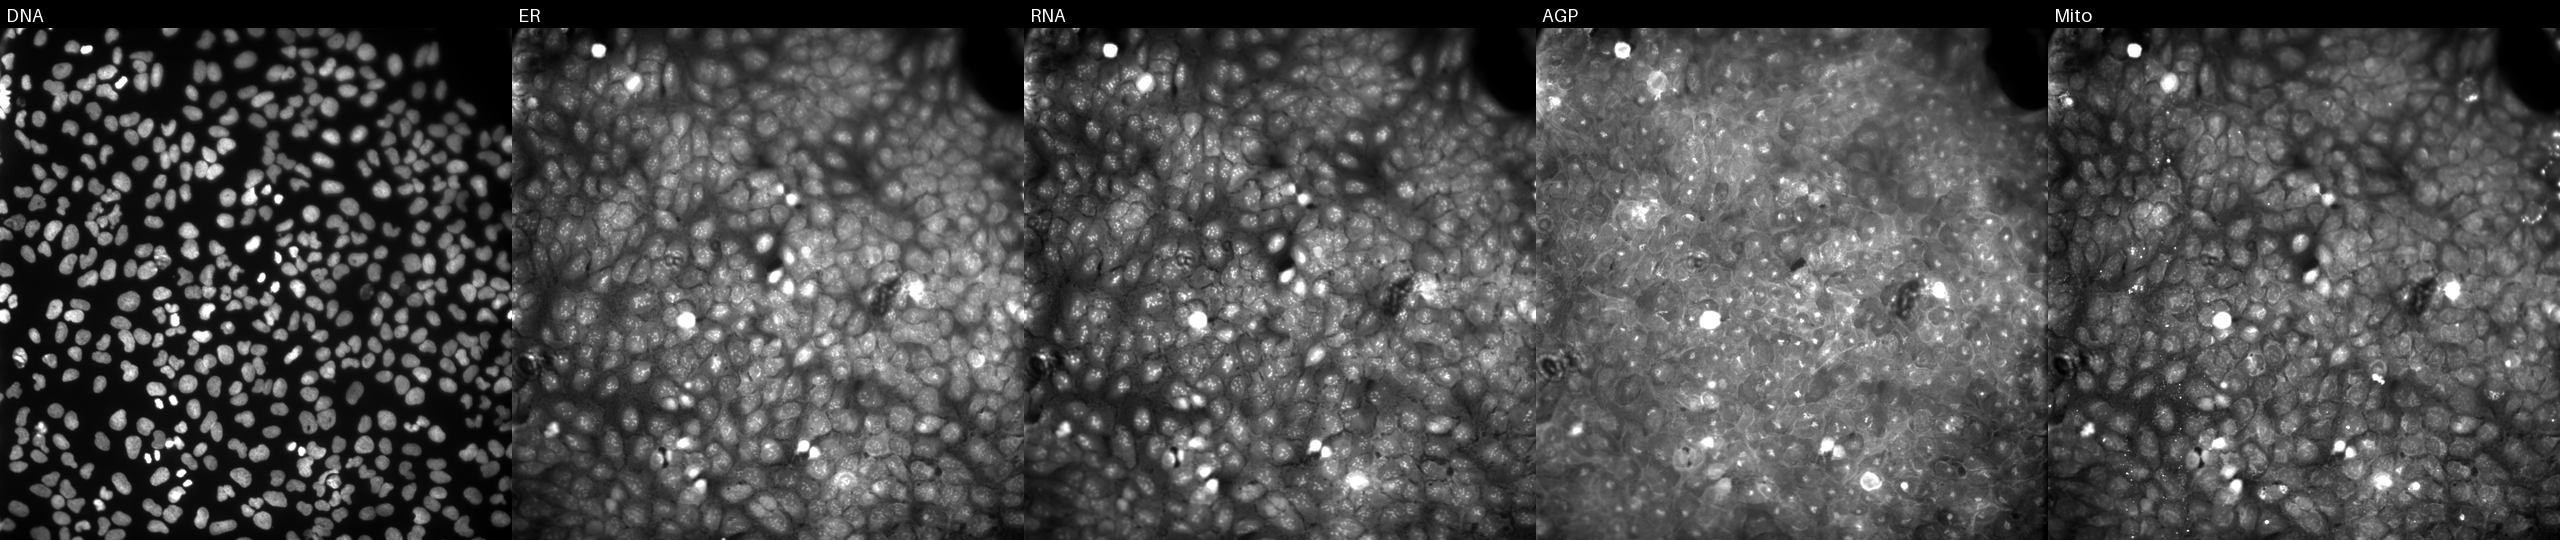
Channels (left→right): DNA (nuclei); ER (endoplasmic reticulum); RNA (nucleoli and cytoplasmic RNA); AGP (actin cytoskeleton, Golgi, and plasma membrane); Mito (mitochondria). U2OS osteosarcoma cells perturbed with a small-molecule compound (InChIKey JHLUNHWYJPDSHV-UHFFFAOYSA-N) (JUMP id JCP2022_039818). Cell Painting assay, JUMP-CP dataset. Source 9, plate GR00003381, well AC05.